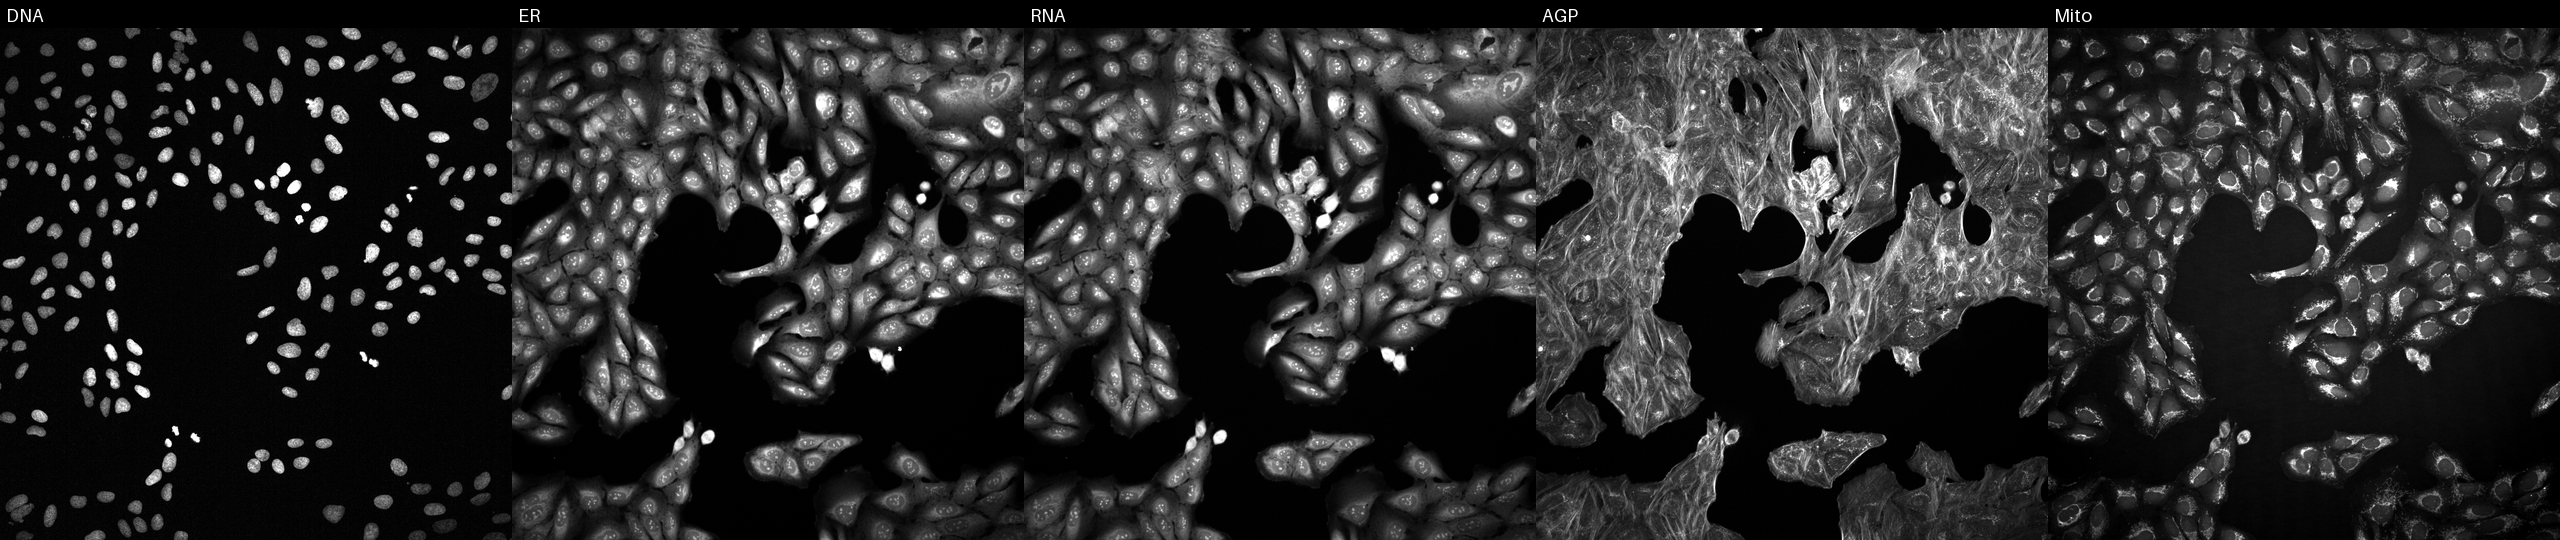
From left to right: DNA (nuclei); ER (endoplasmic reticulum); RNA (nucleoli and cytoplasmic RNA); AGP (actin cytoskeleton, Golgi, and plasma membrane); Mito (mitochondria). U2OS osteosarcoma cells with an unidentified perturbation (not annotated in JUMP metadata). Cell Painting assay, JUMP-CP dataset.